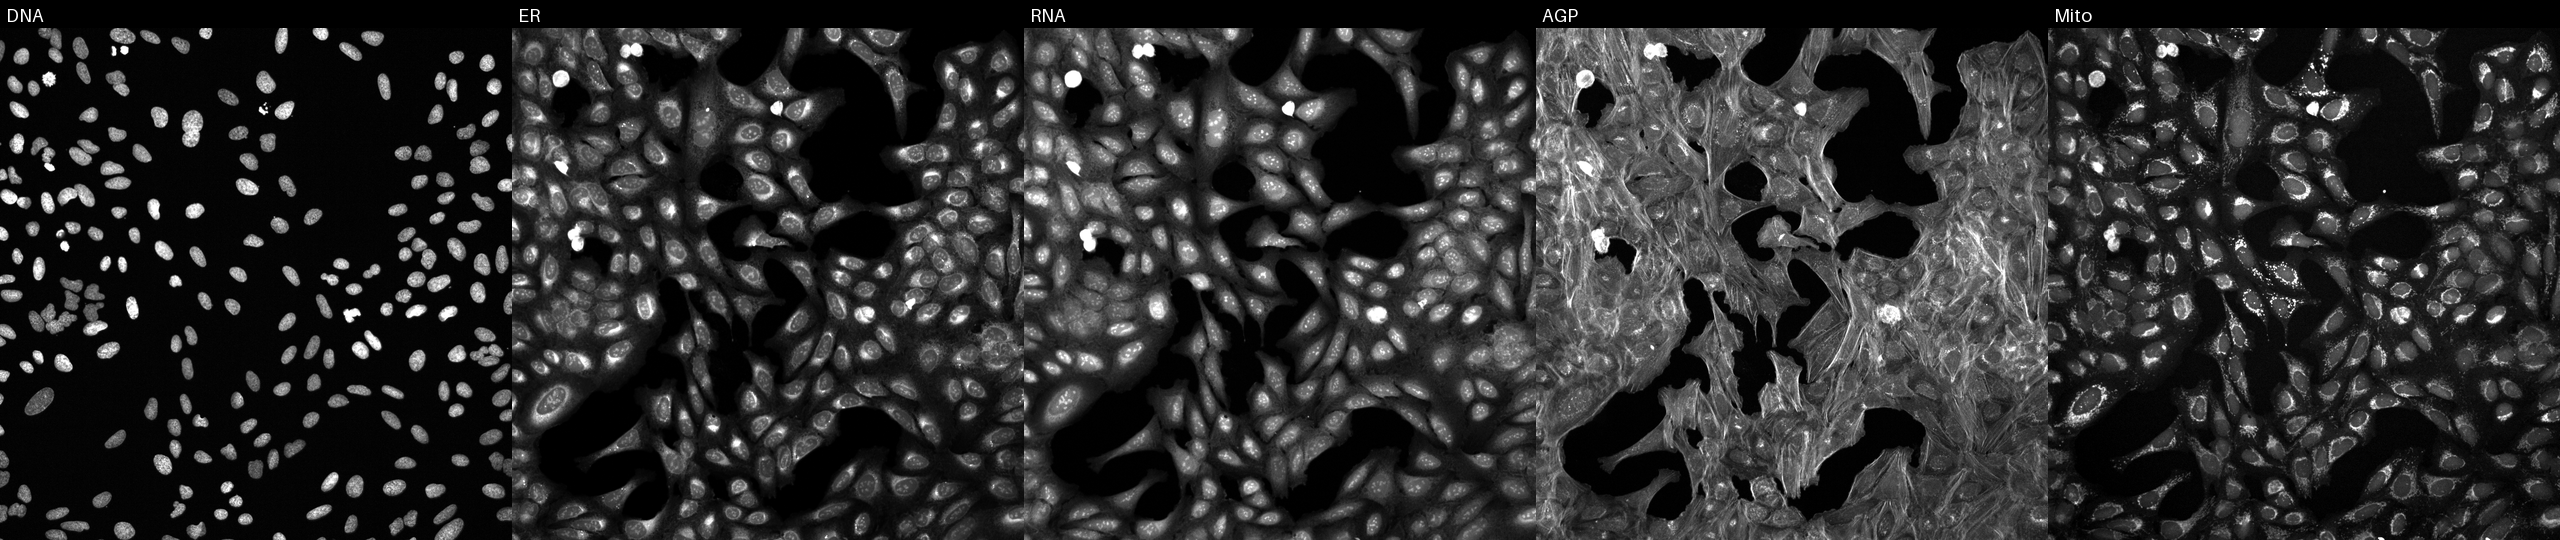
JUMP Cell Painting — COMPOUND plate. U2OS cells treated with a small-molecule compound (InChIKey HLKXLFYYMDRFEA-UHFFFAOYSA-N). Channels (left→right): DNA, ER, RNA, AGP, and Mito.